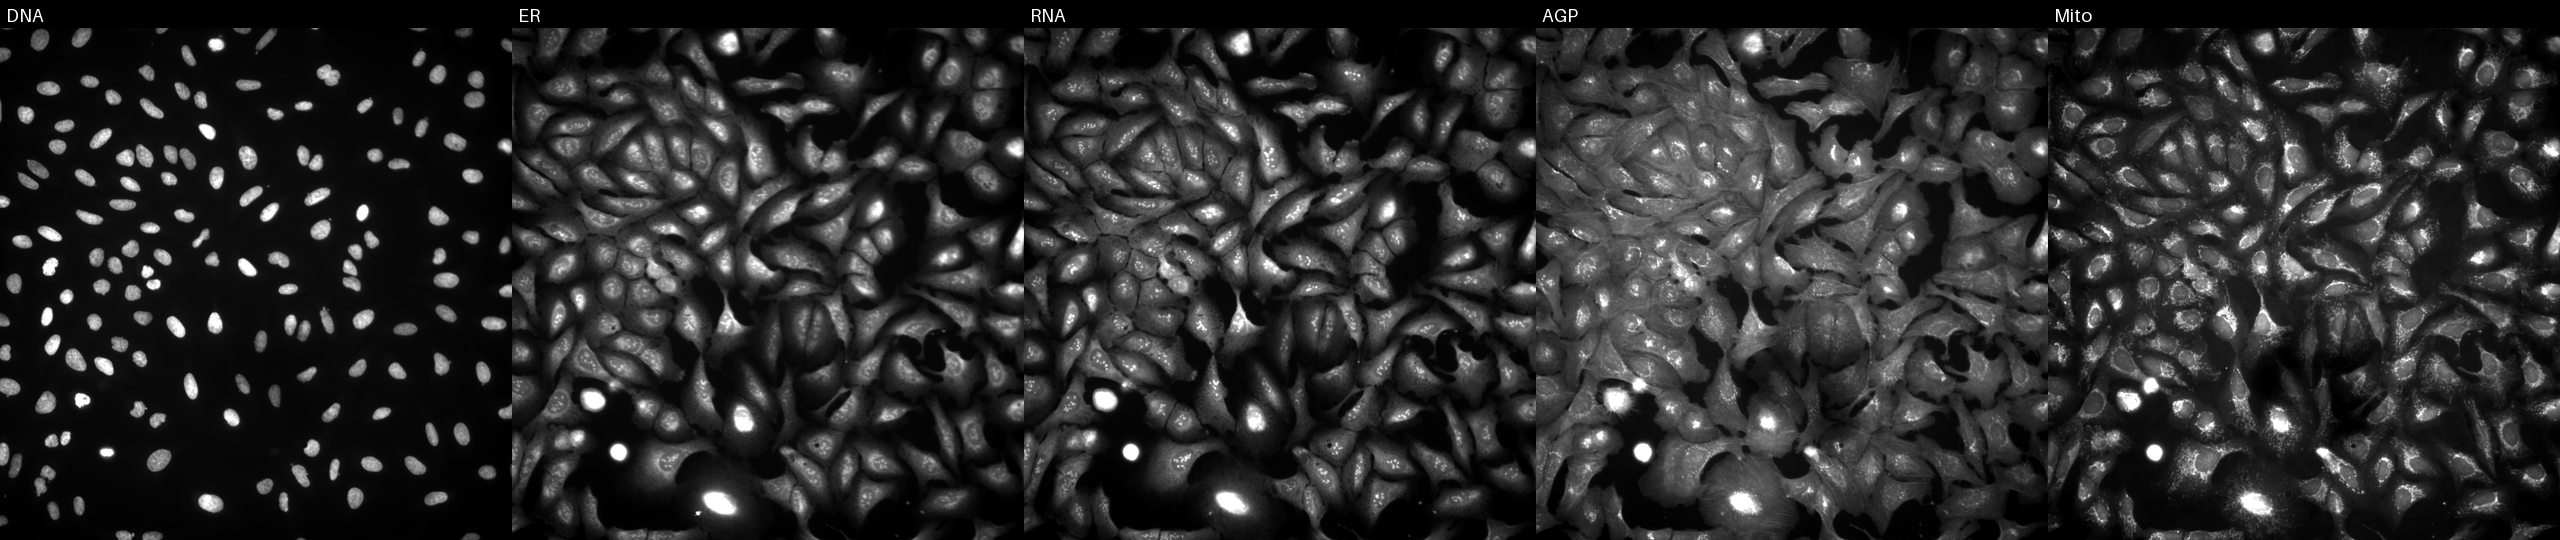
The five panels, left to right, show DNA, ER, RNA, AGP, and Mito. U2OS osteosarcoma cells with CASTOR1 overexpressed (ORF). Cell Painting assay, JUMP-CP dataset. Source 4, plate BR00124790, well J17.